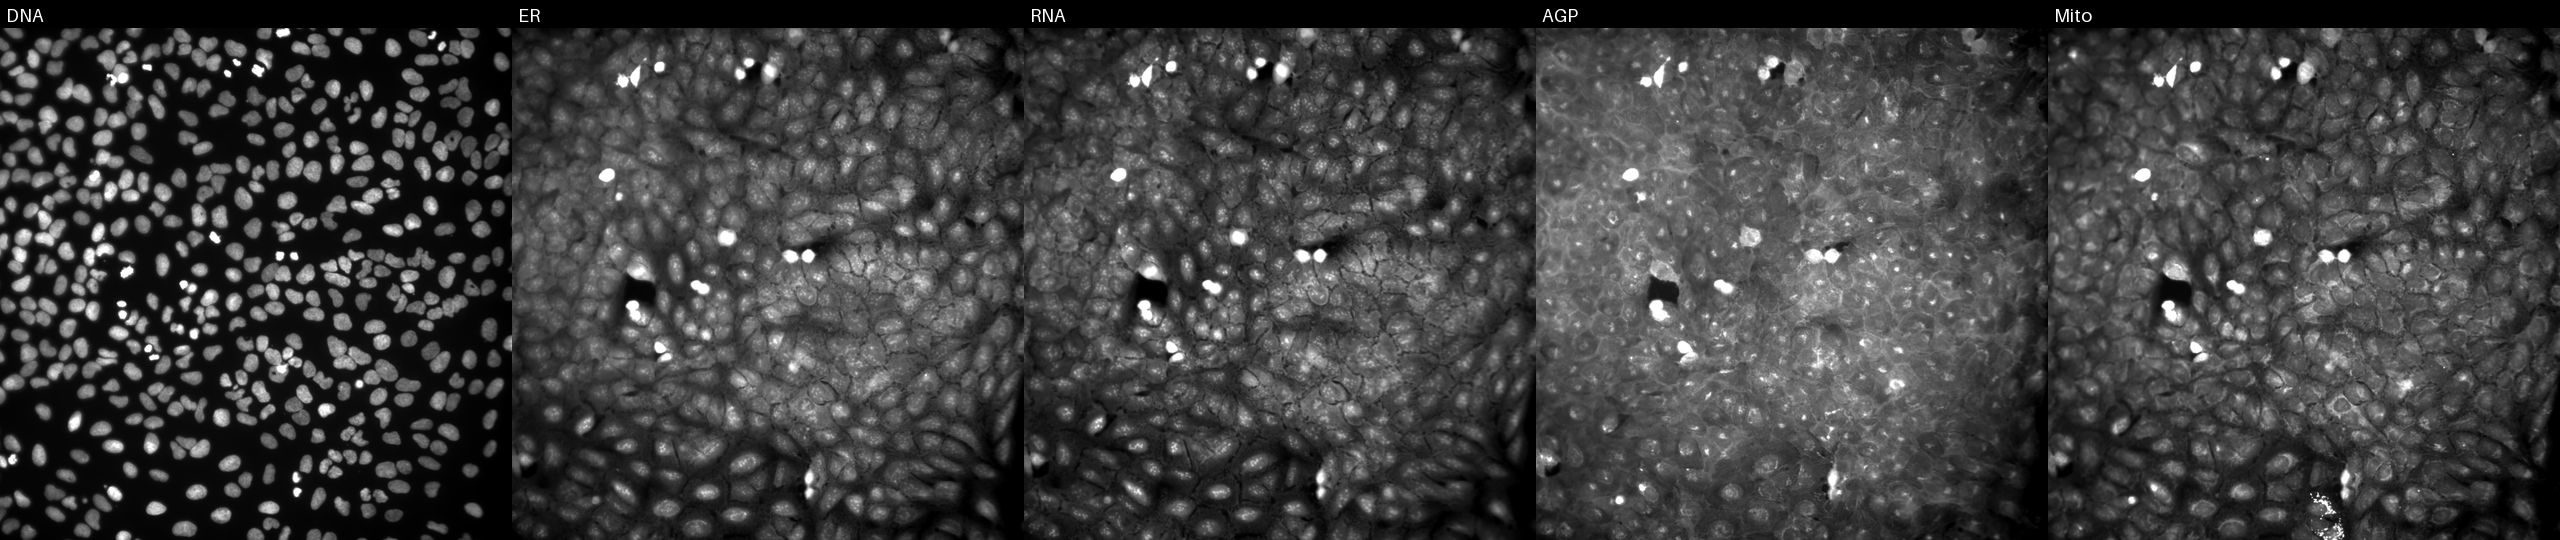
U2OS cells, Cell Painting assay, exposed to DMSO alone as a negative control (JUMP id JCP2022_033924). Channels (left→right): DNA, ER, RNA, AGP, and Mito. Each panel is percentile-stretched 16-bit fluorescence.